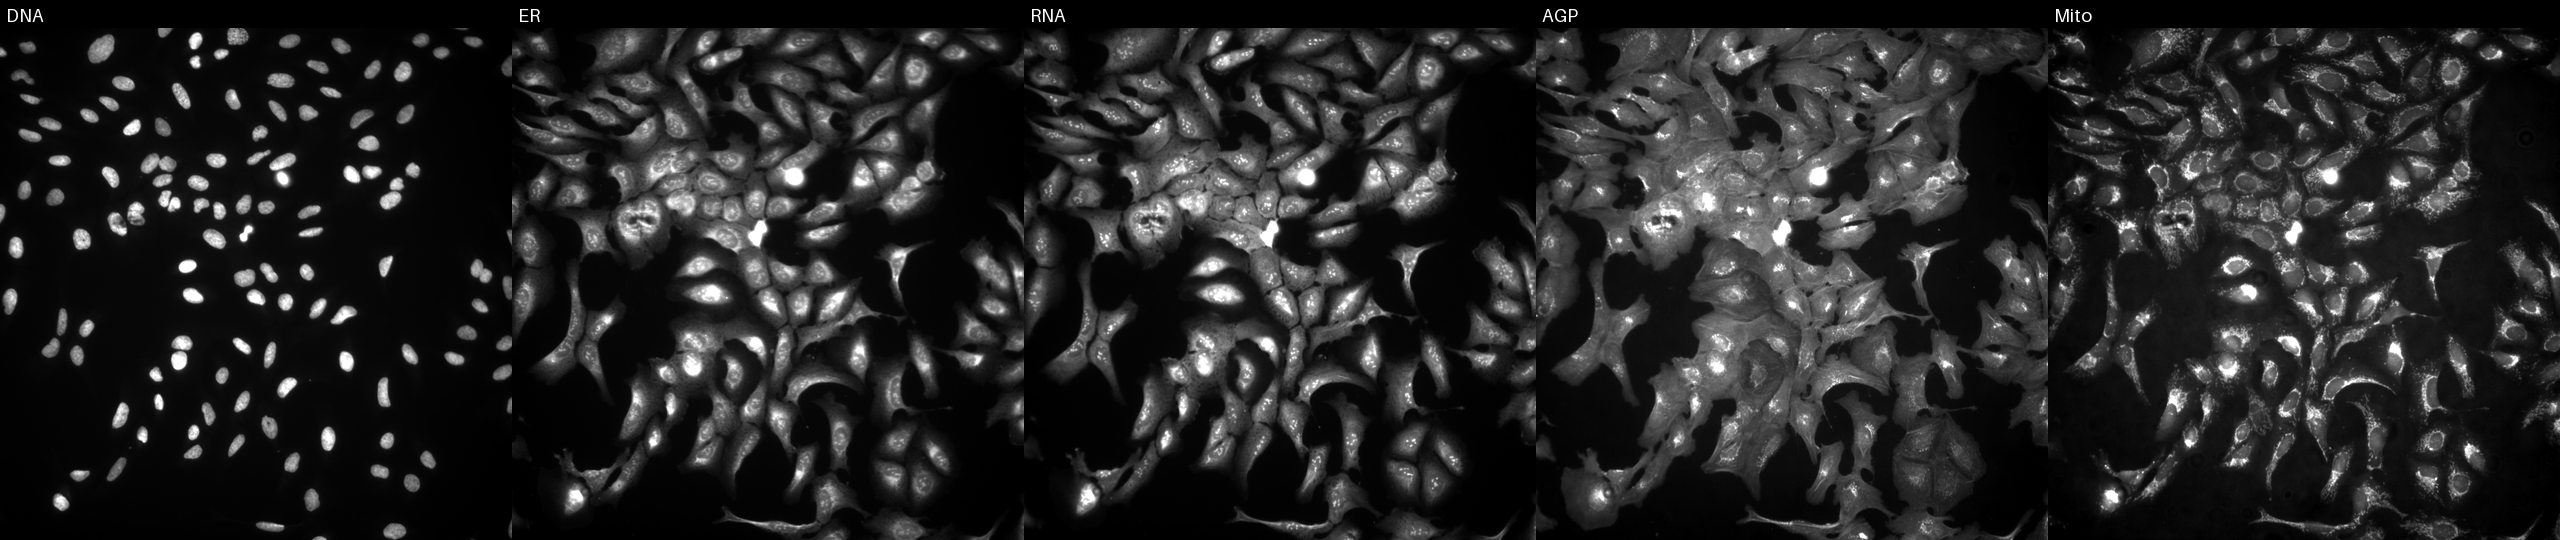
JUMP Cell Painting — ORF plate. U2OS cells with FGF7 overexpressed (ORF) (JUMP id JCP2022_910085). Panels show, left to right, DNA, ER, RNA, AGP, and Mito. Source 4, plate BR00123509, well F21.